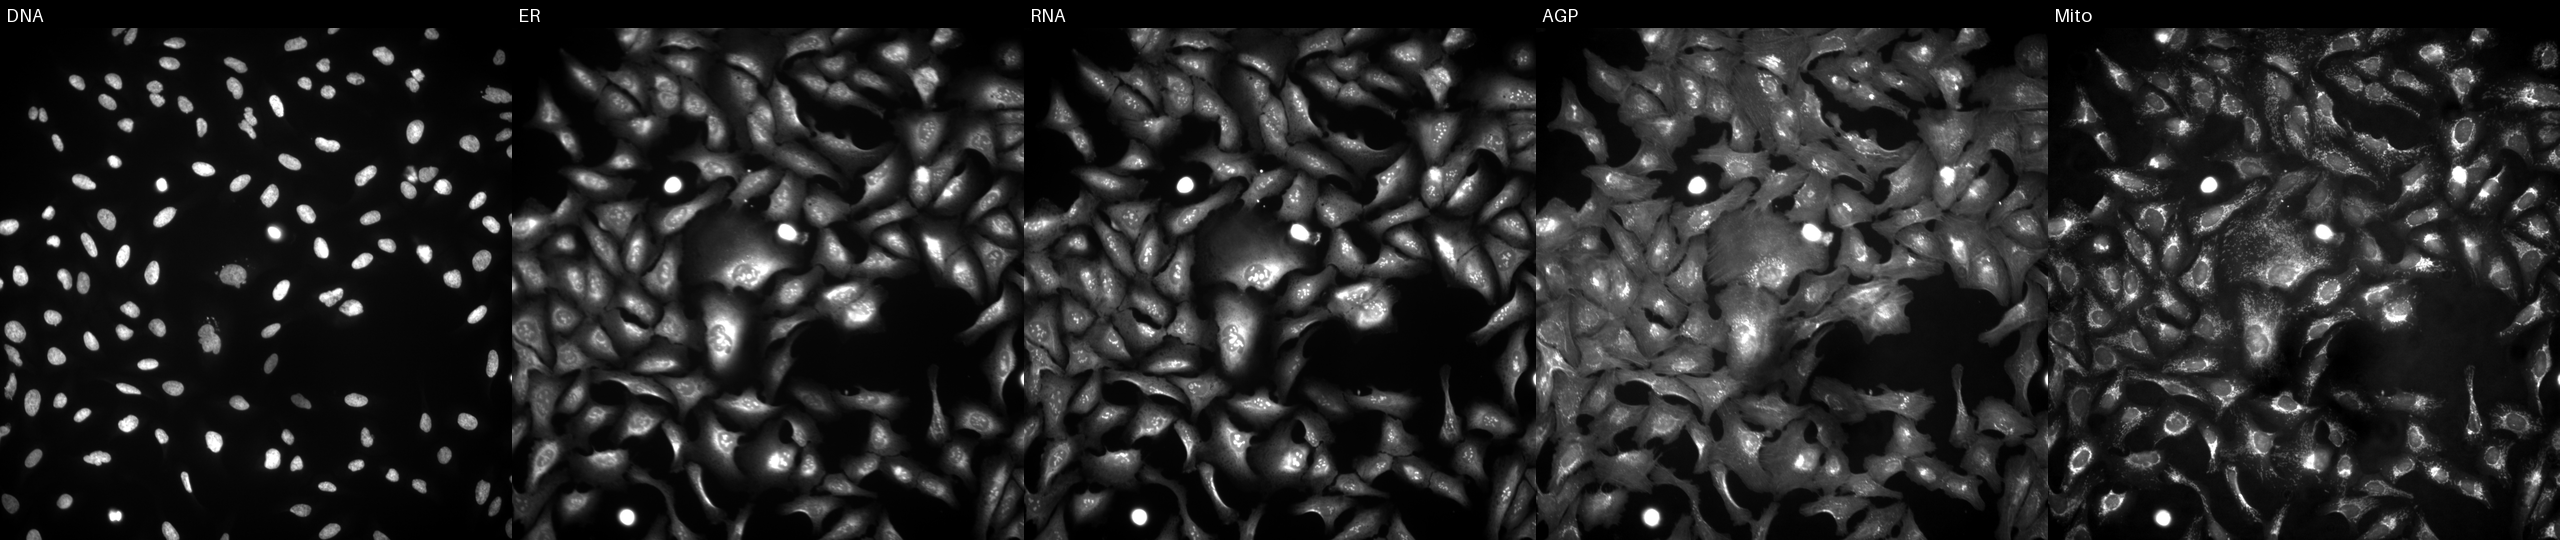
High-content fluorescence microscopy (Cell Painting). Cell line: U2OS. Perturbation: expressing HcRed (ORF negative control). From left to right: DNA, ER, RNA, AGP, and Mito.